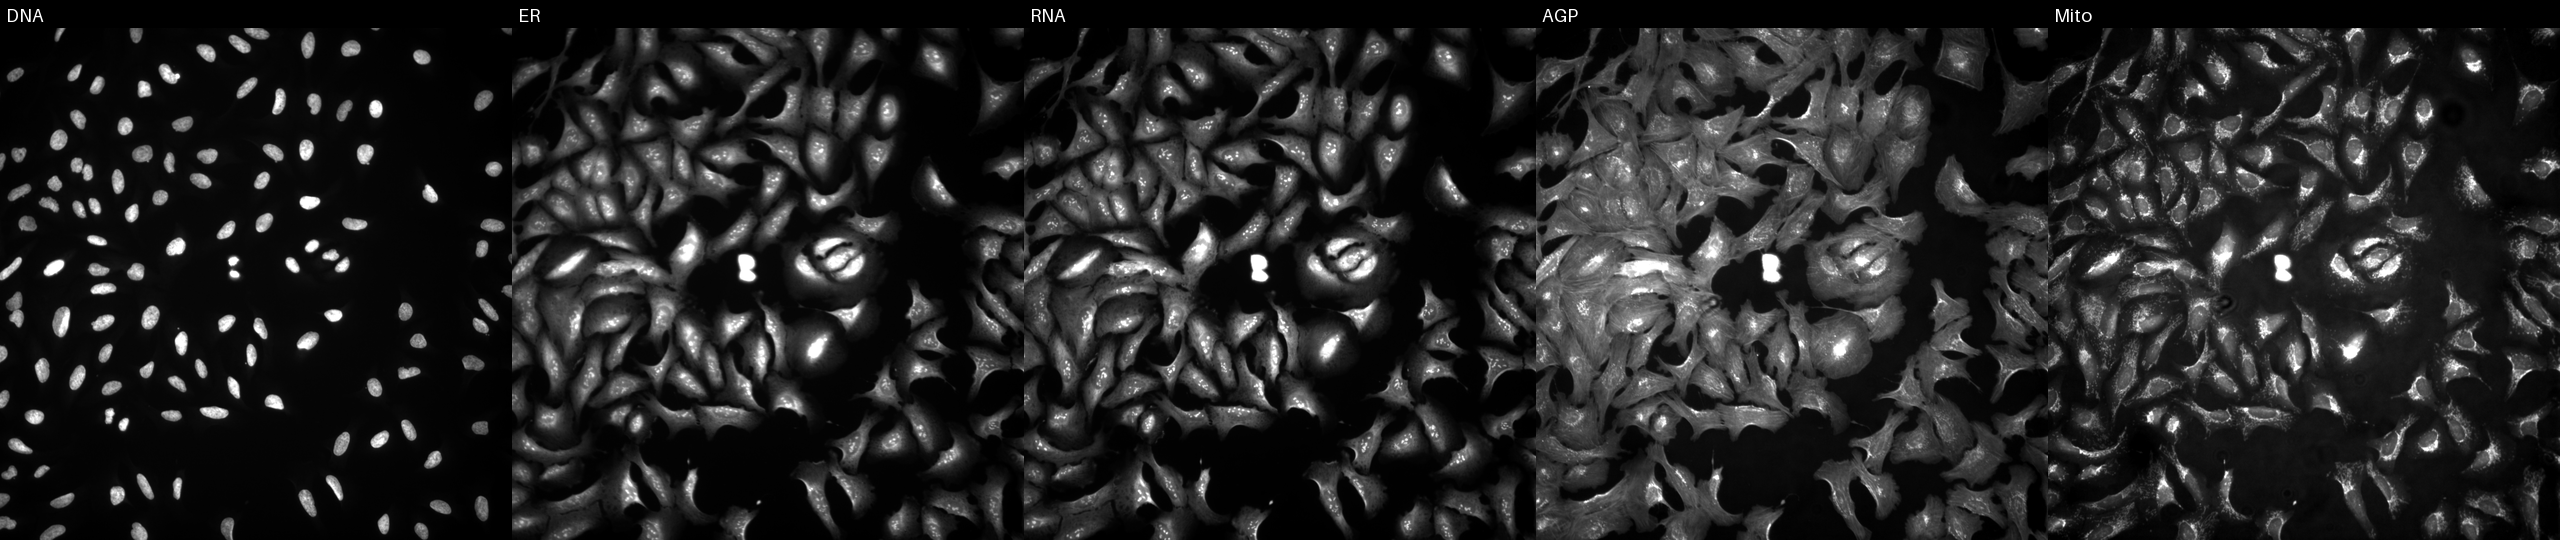
Panels show, left to right, DNA, ER, RNA, AGP, and Mito. U2OS osteosarcoma cells overexpressing PART1 via ORF transduction (JUMP id JCP2022_909529). Cell Painting assay, JUMP-CP dataset. Source 4, plate BR00124784, well F03.